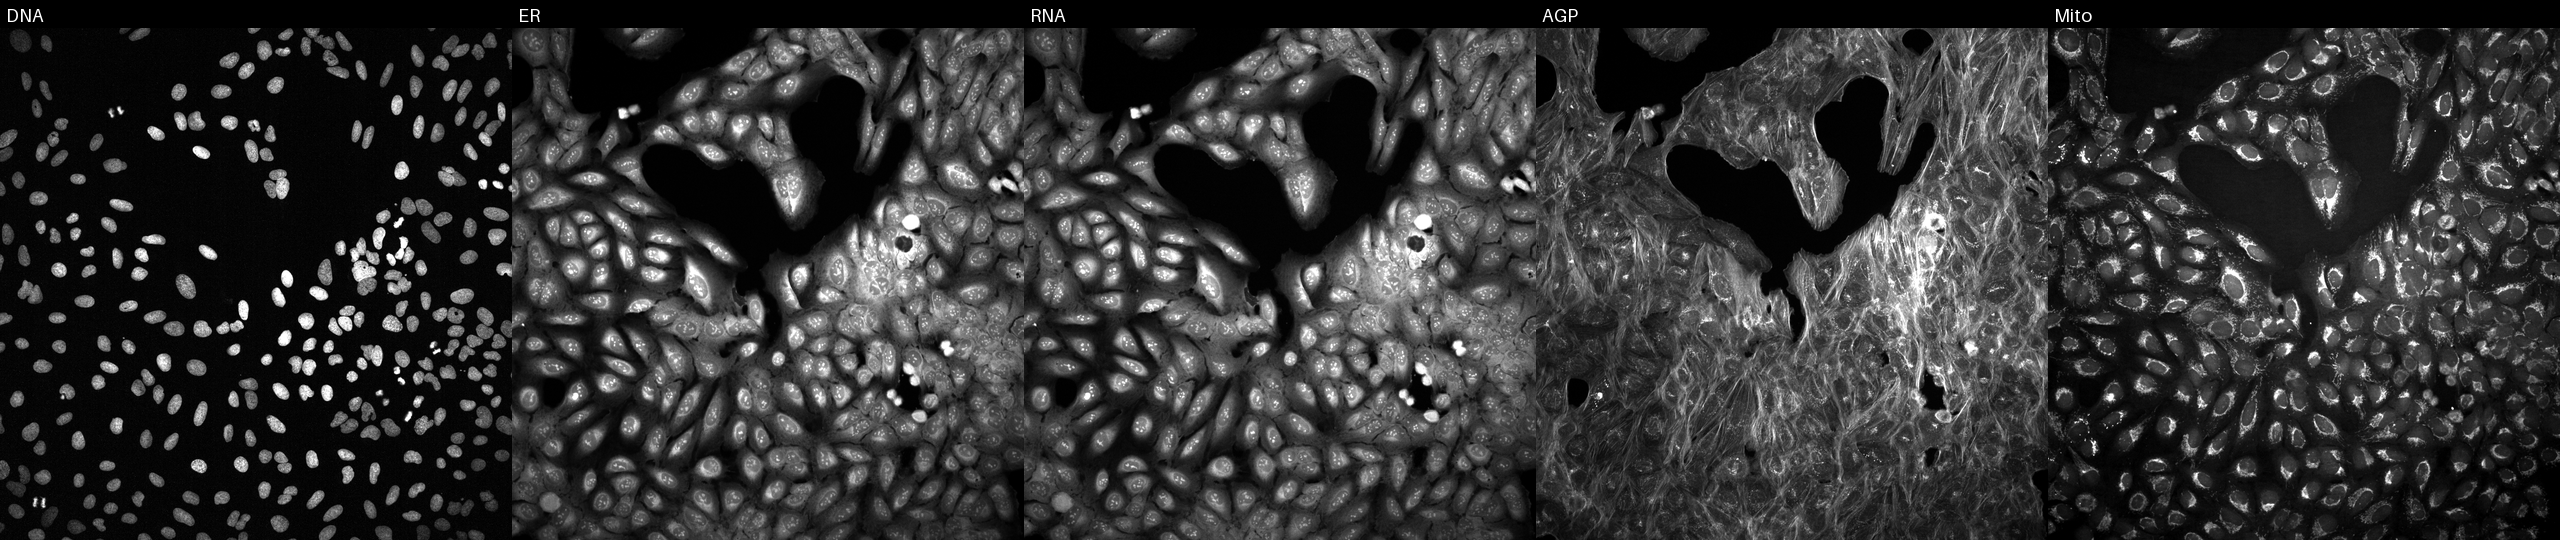
Panels show, left to right, DNA, ER, RNA, AGP, and Mito. U2OS osteosarcoma cells exposed to a small-molecule compound (InChIKey KPYSYYIEGFHWSV-UHFFFAOYSA-N) (JUMP id JCP2022_046239). Cell Painting assay, JUMP-CP dataset.